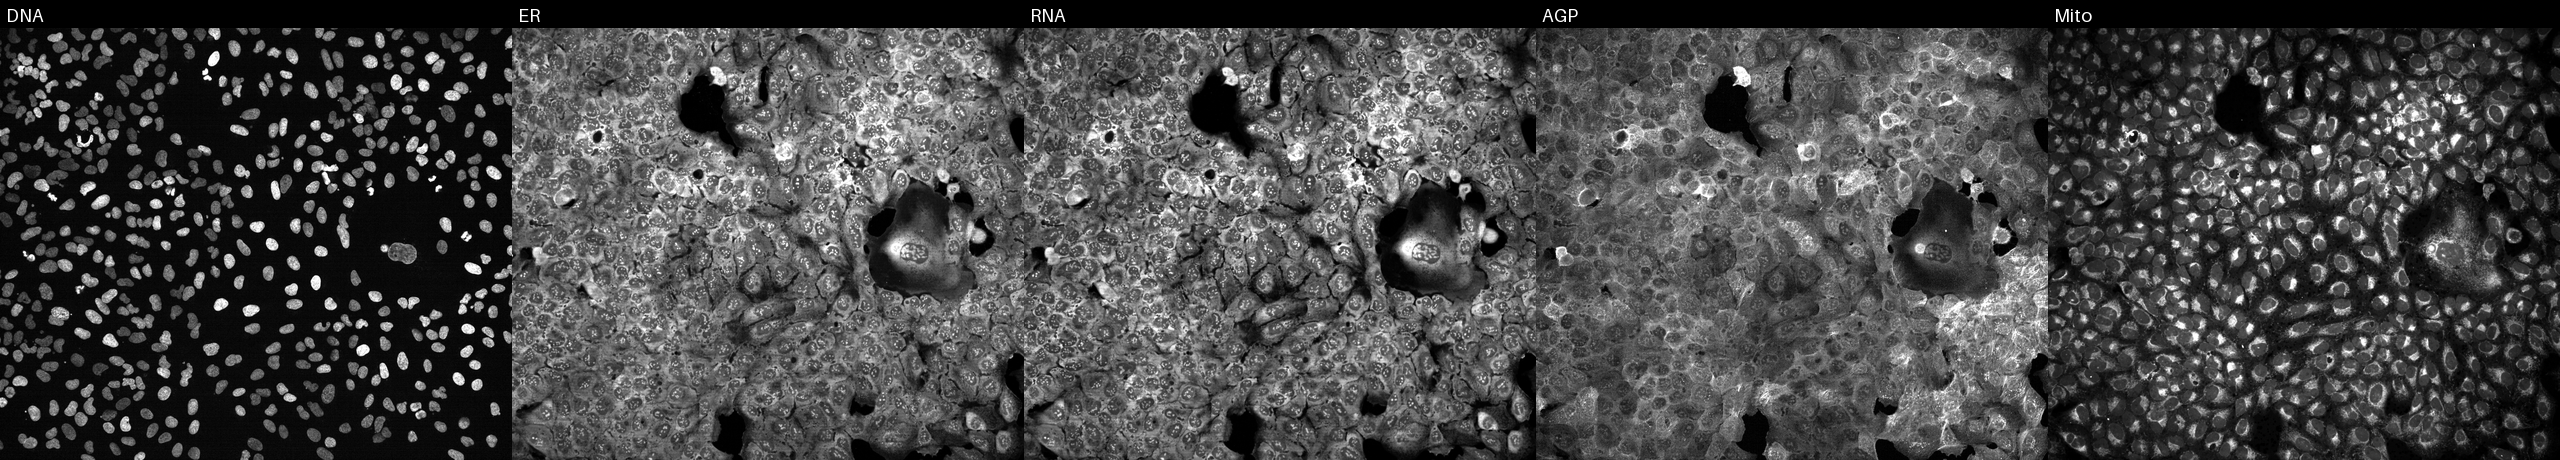
Five-channel Cell Painting image of U2OS cells CRISPR-edited to disrupt RND3 (JUMP id JCP2022_805996). Panels show, left to right, Hoechst 33342, concanavalin A, SYTO 14, phalloidin and WGA, MitoTracker. Source 13, plate CP-CC9-R2-01, well M12.